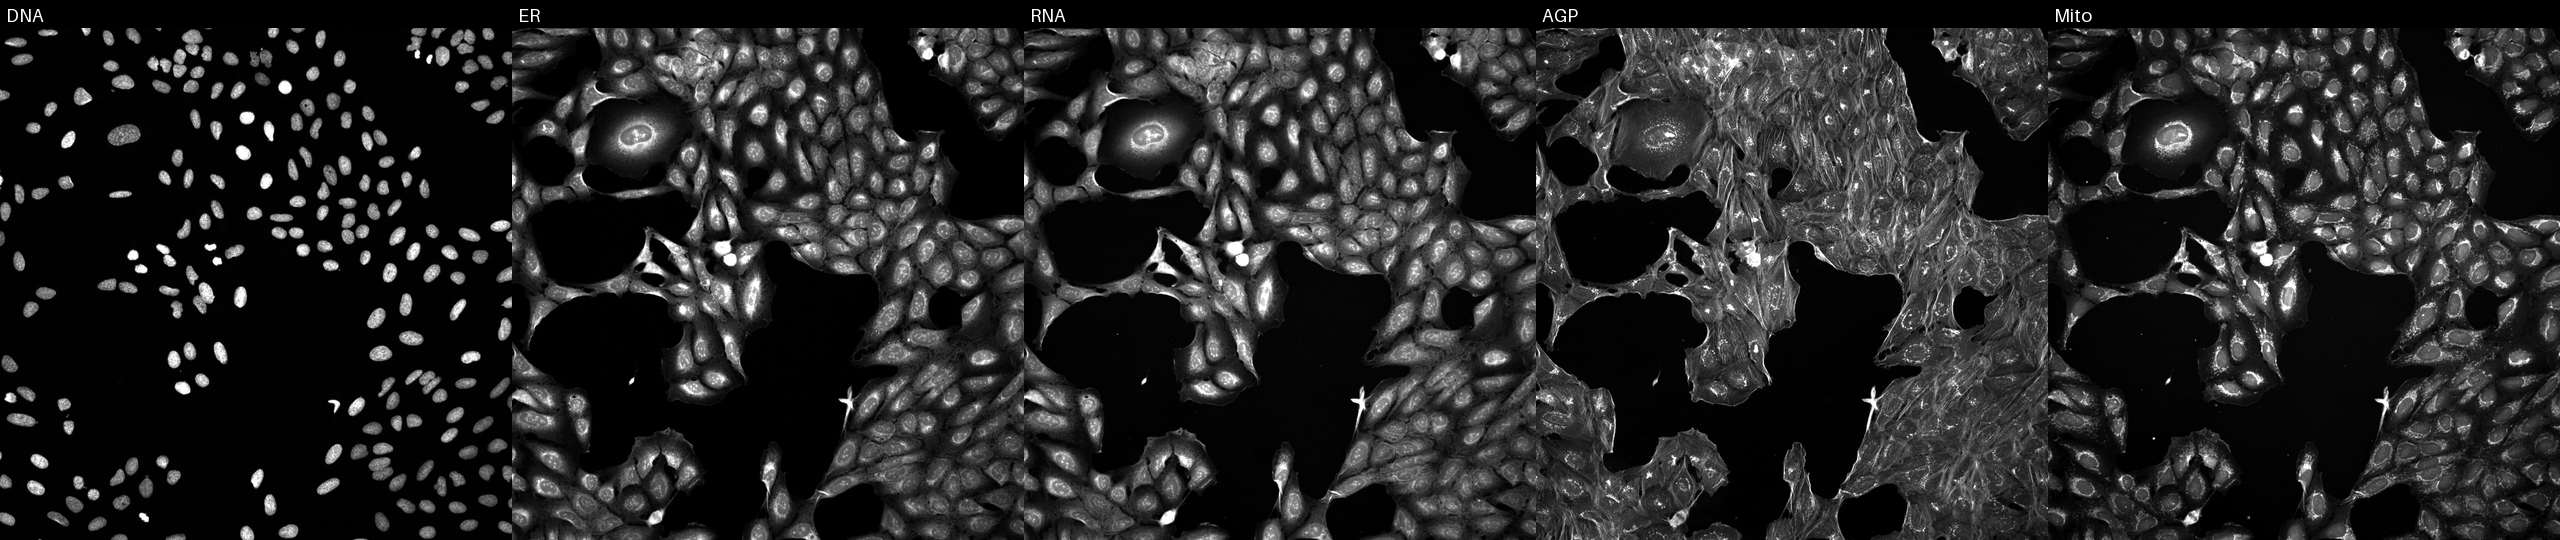
U2OS cells, Cell Painting assay, treated with a small-molecule compound (InChIKey LLVZBTWPGQVVLW-UHFFFAOYSA-N) [SMILES: COCC(=O)NCC=Cc1ccc2[nH]cnc(=Nc3ccc(Oc4ccc(C)nc4)c(C)c3)c2c1] (JUMP id JCP2022_050271). From left to right: Hoechst 33342, concanavalin A, SYTO 14, phalloidin and WGA, MitoTracker. Each panel is percentile-stretched 16-bit fluorescence.